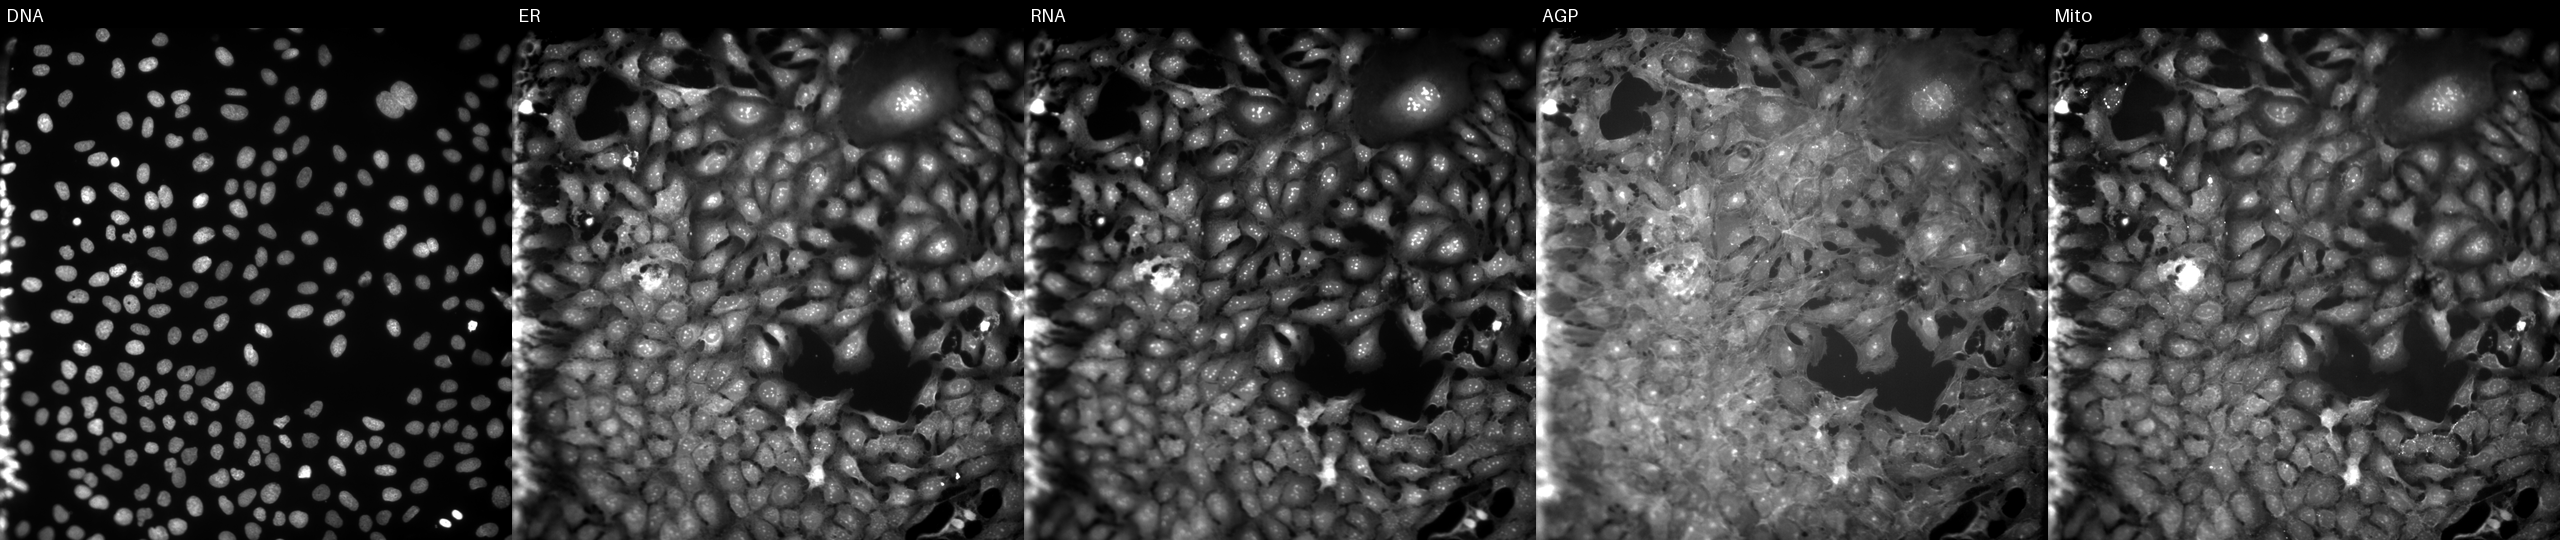
High-content fluorescence microscopy (Cell Painting). Cell line: U2OS. Perturbation: treated with FK-866 (positive-control compound). The five panels, left to right, show Hoechst 33342, concanavalin A, SYTO 14, phalloidin and WGA, MitoTracker.